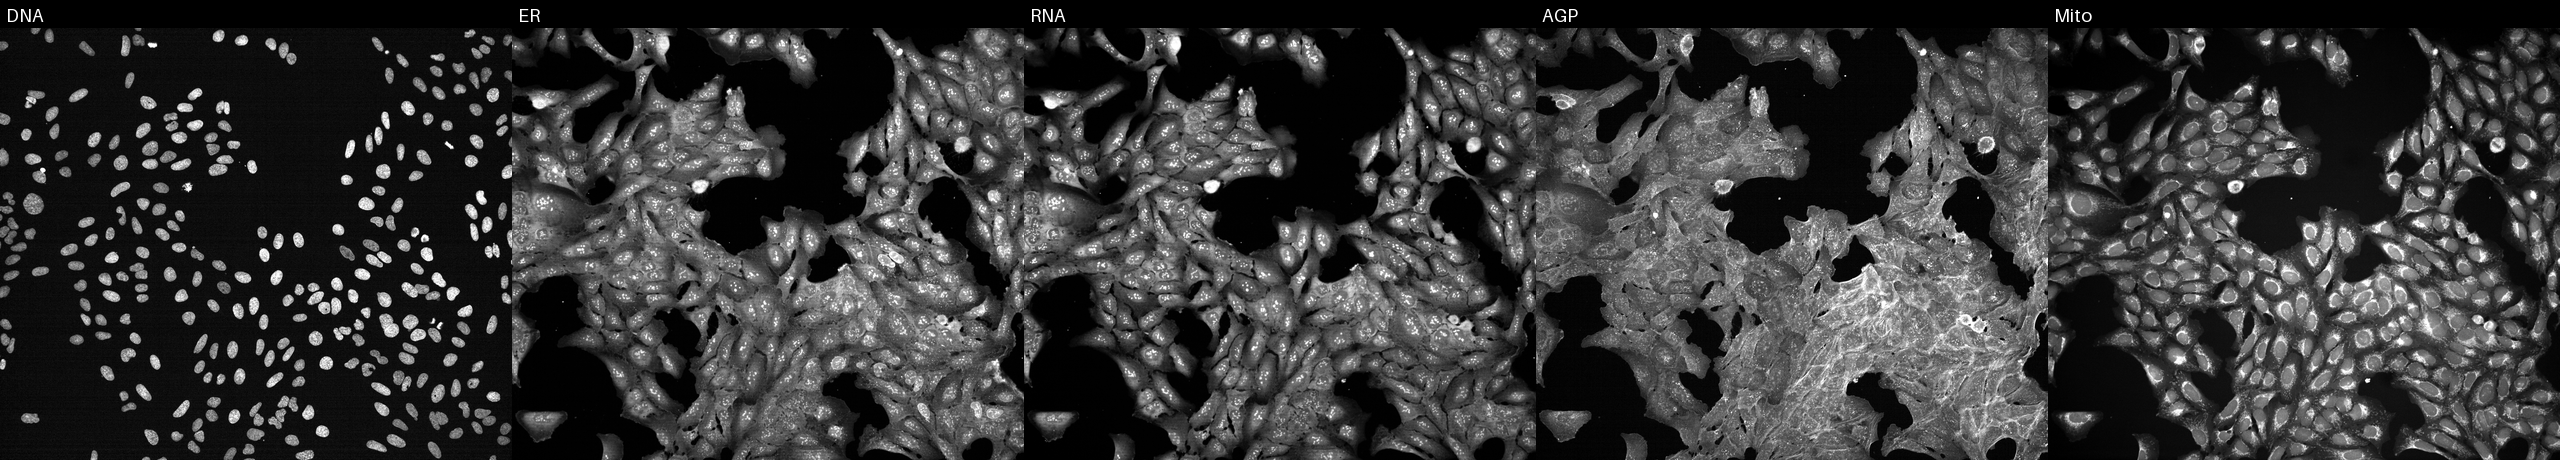
High-content fluorescence microscopy (Cell Painting). Cell line: U2OS. Perturbation: treated with quinidine (positive-control compound) (JUMP id JCP2022_050797). From left to right: DNA, ER, RNA, AGP, and Mito.